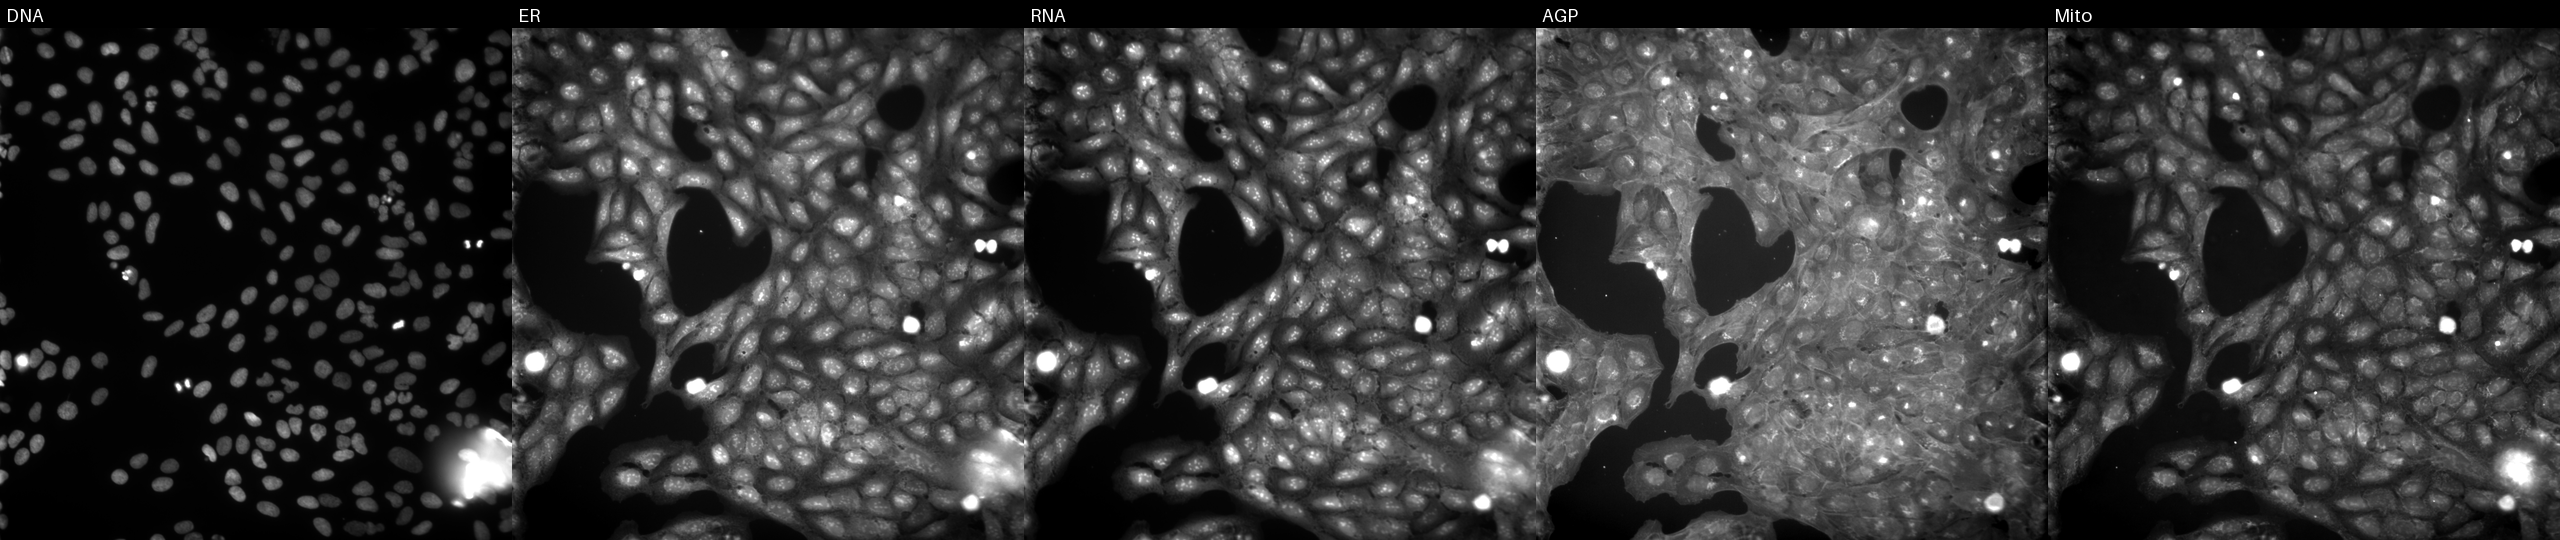
This image strip shows the five Cell Painting channels for a single field of U2OS cells perturbed with a small-molecule compound (InChIKey GAKVKNCTTAVVDA-UHFFFAOYSA-N). The five panels, left to right, show Hoechst 33342, concanavalin A, SYTO 14, phalloidin and WGA, MitoTracker.